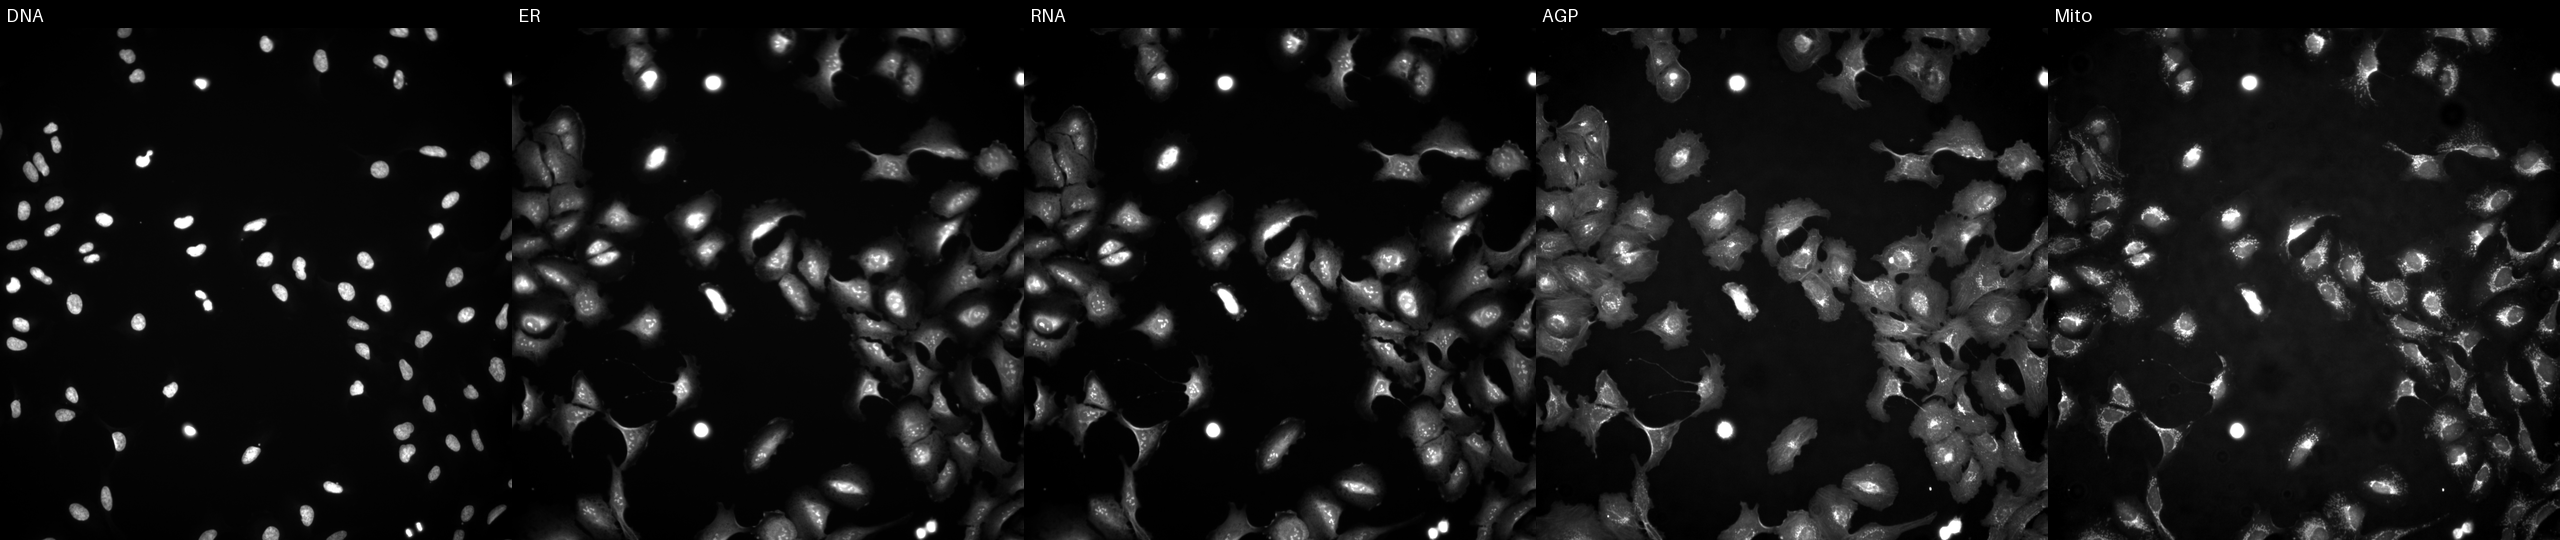
Channels (left→right): Hoechst 33342, concanavalin A, SYTO 14, phalloidin and WGA, MitoTracker. U2OS osteosarcoma cells with EHF overexpressed (ORF) (JUMP id JCP2022_902773). Cell Painting assay, JUMP-CP dataset.